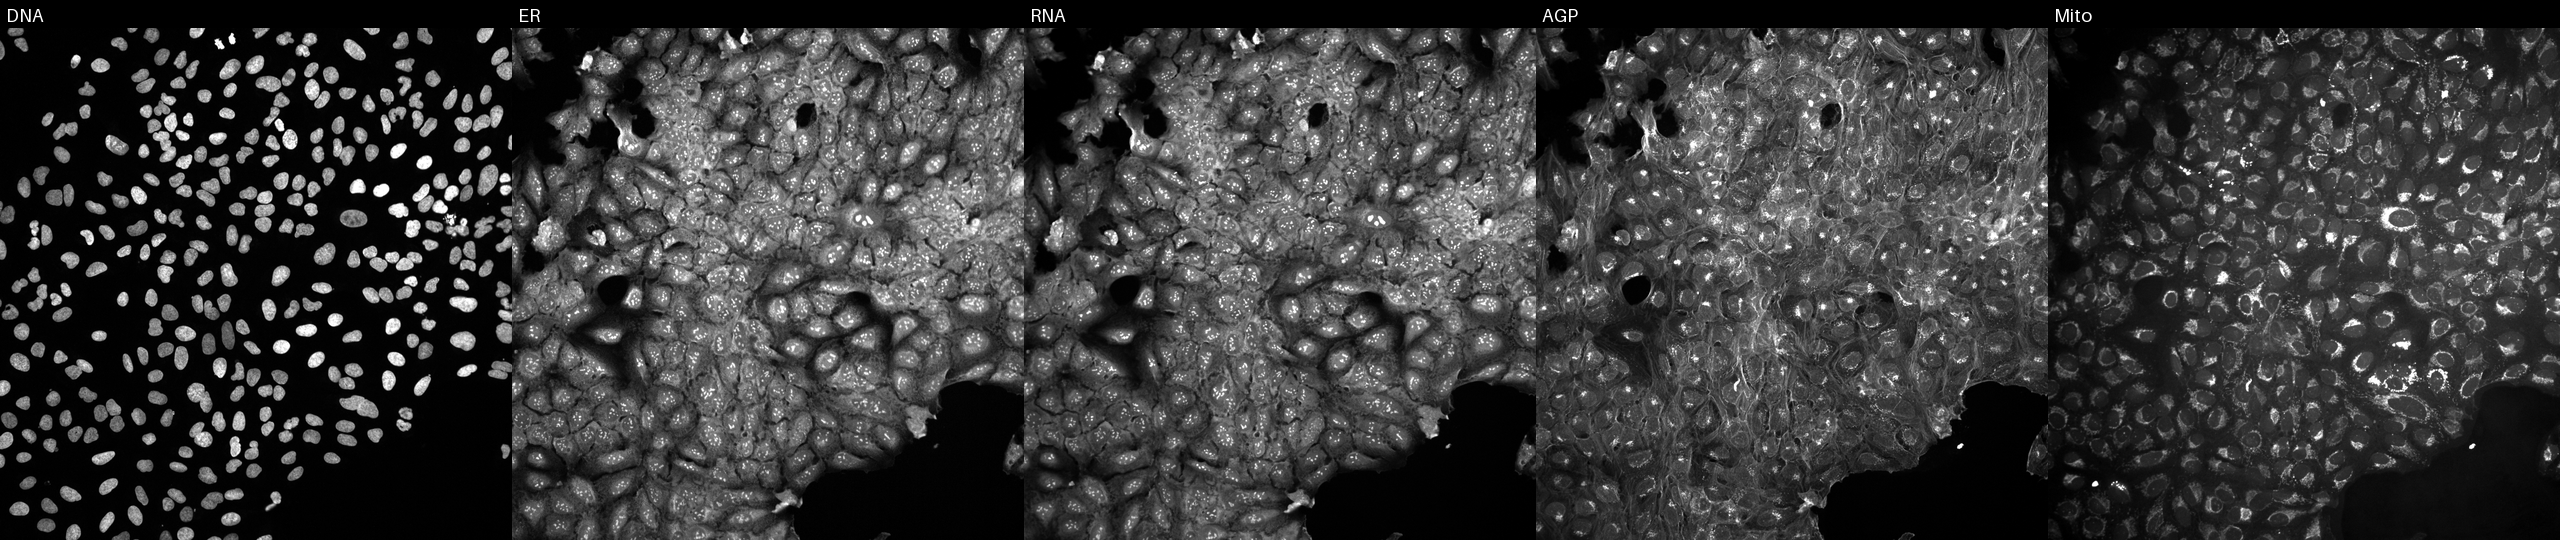
JUMP Cell Painting — COMPOUND plate. U2OS cells in an empty control well (no perturbation) (JUMP id JCP2022_999999). From left to right: Hoechst 33342, concanavalin A, SYTO 14, phalloidin and WGA, MitoTracker. Source 10, plate Dest210531-152149, well N10.